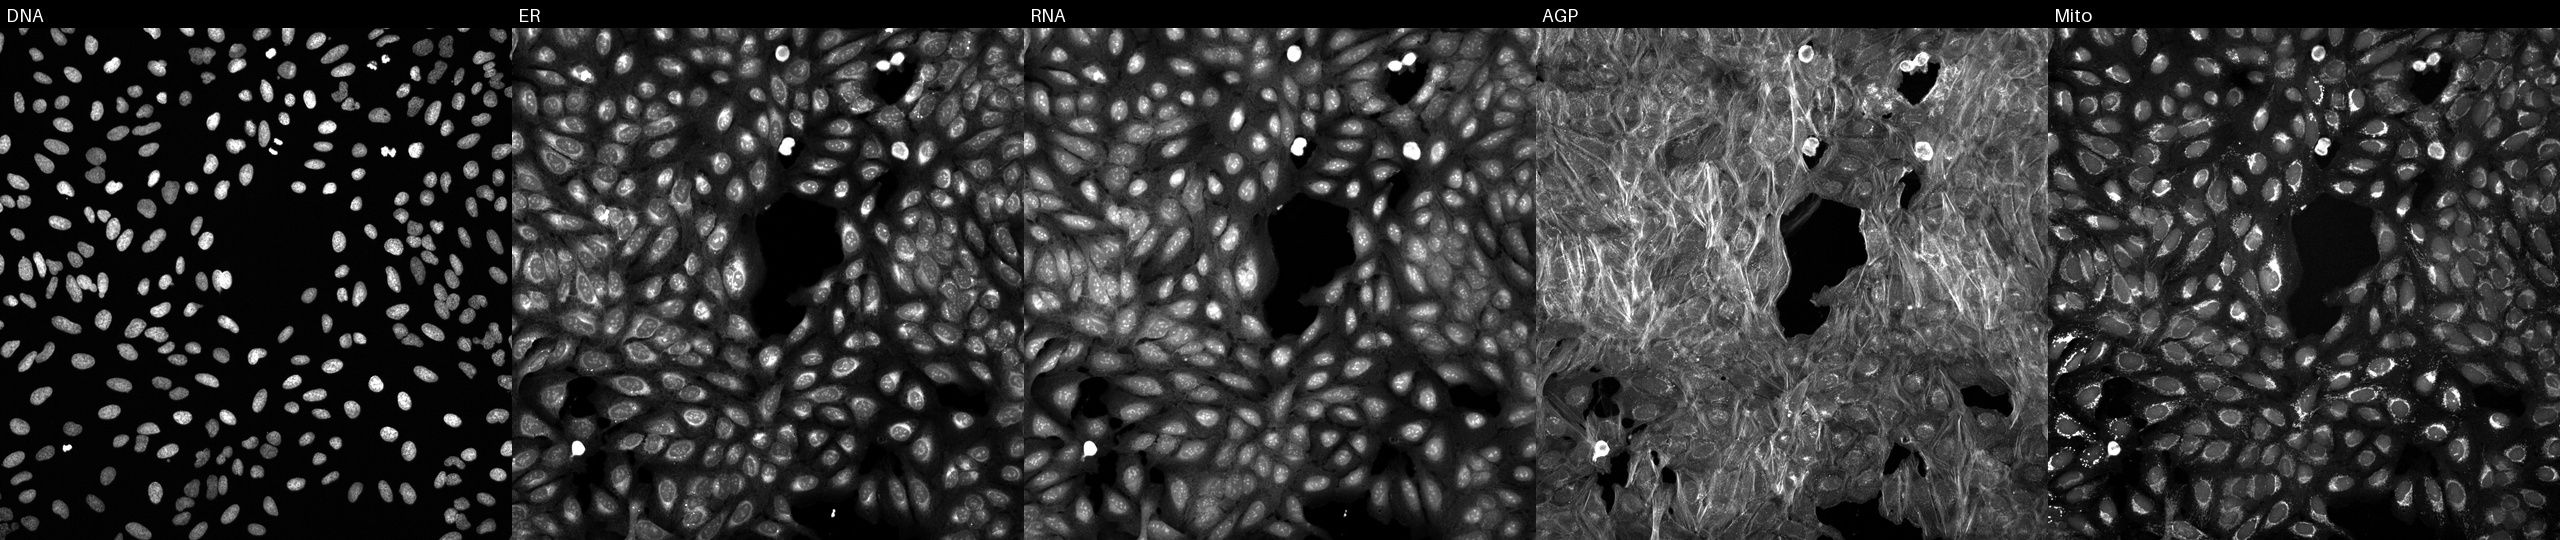
High-content fluorescence microscopy (Cell Painting). Cell line: U2OS. Perturbation: exposed to DMSO alone as a negative control. The five panels, left to right, show Hoechst 33342, concanavalin A, SYTO 14, phalloidin and WGA, MitoTracker.